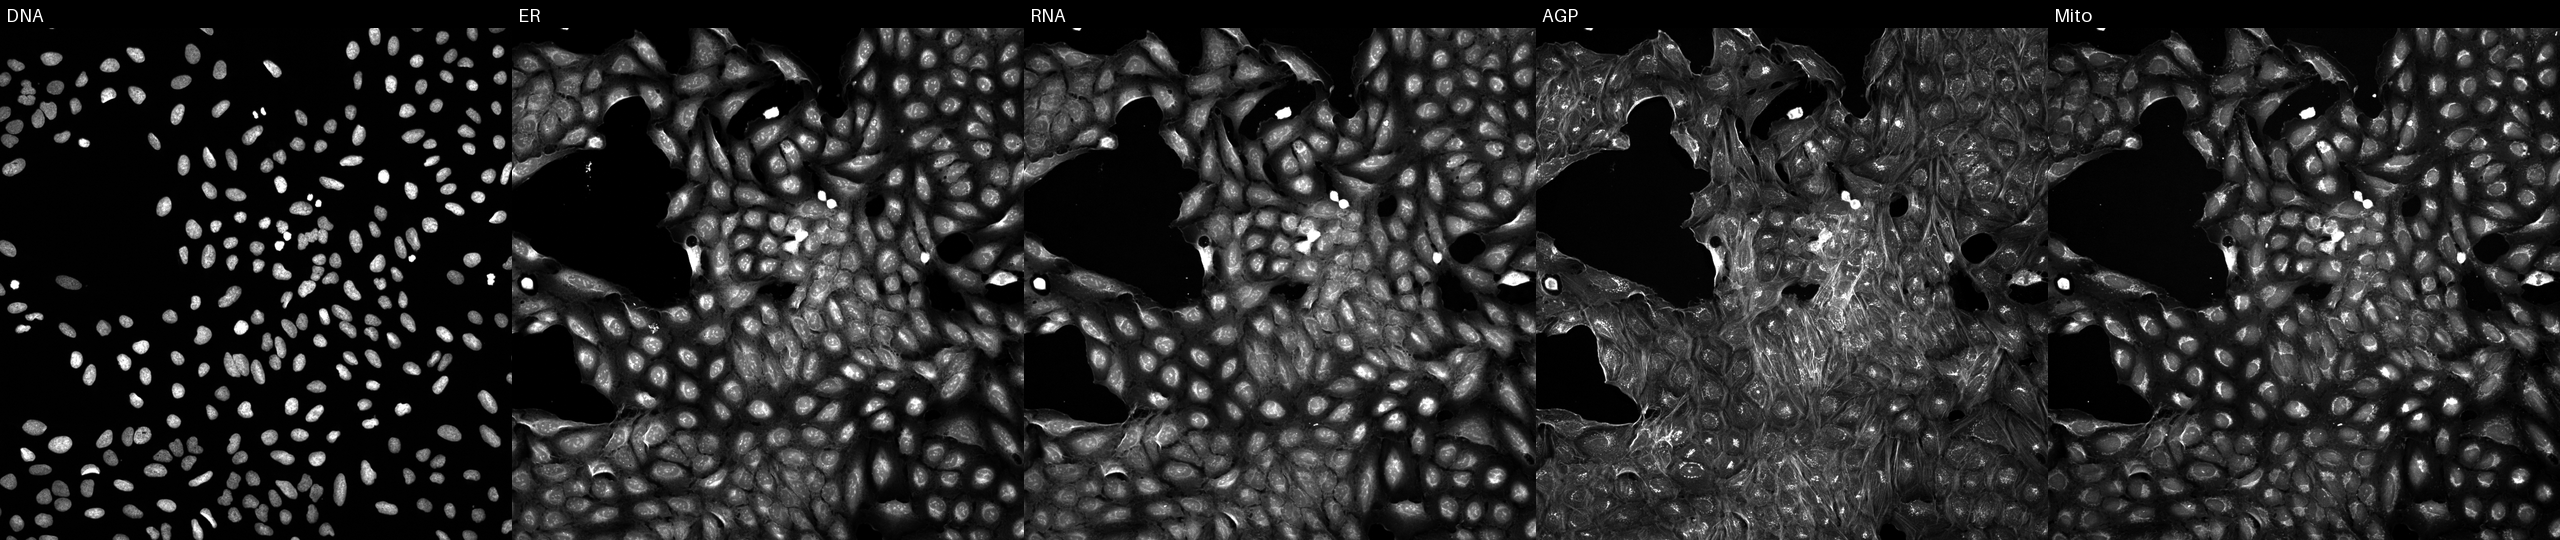
From left to right: DNA (nuclei); ER (endoplasmic reticulum); RNA (nucleoli and cytoplasmic RNA); AGP (actin cytoskeleton, Golgi, and plasma membrane); Mito (mitochondria). U2OS osteosarcoma cells treated with a small-molecule compound (InChIKey JTPNDJQMBVEIPS-UHFFFAOYSA-N). Cell Painting assay, JUMP-CP dataset. Source 5, plate APTJUM105, well B12.